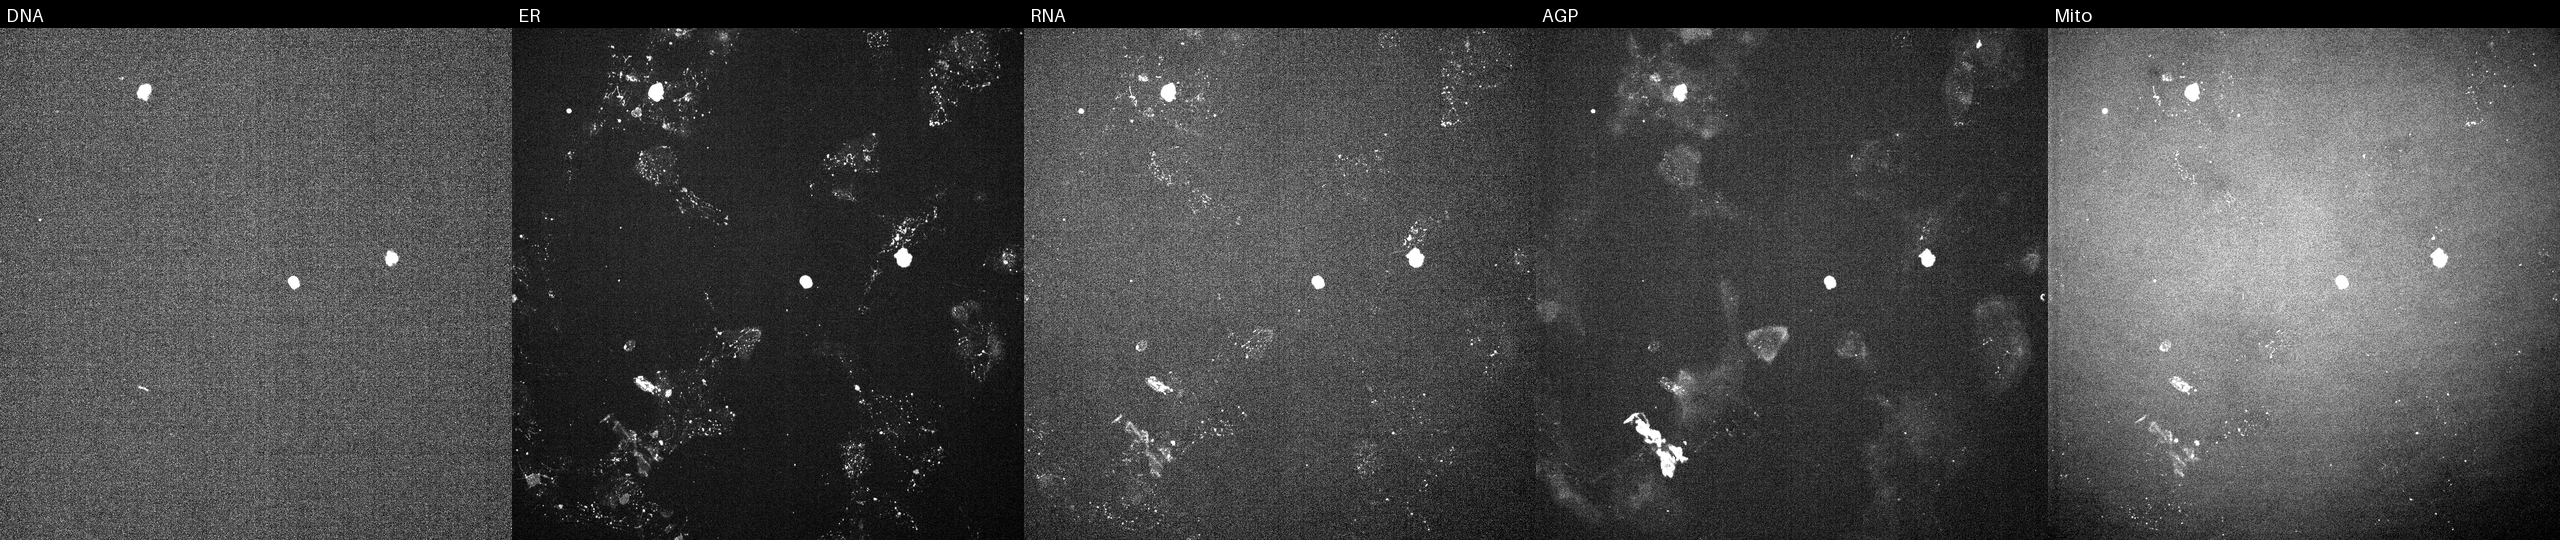
Channels (left→right): Hoechst 33342, concanavalin A, SYTO 14, phalloidin and WGA, MitoTracker. U2OS osteosarcoma cells perturbed with a small-molecule compound (InChIKey RXWNCPJZOCPEPQ-UHFFFAOYSA-N) (JUMP id JCP2022_081430). Cell Painting assay, JUMP-CP dataset.